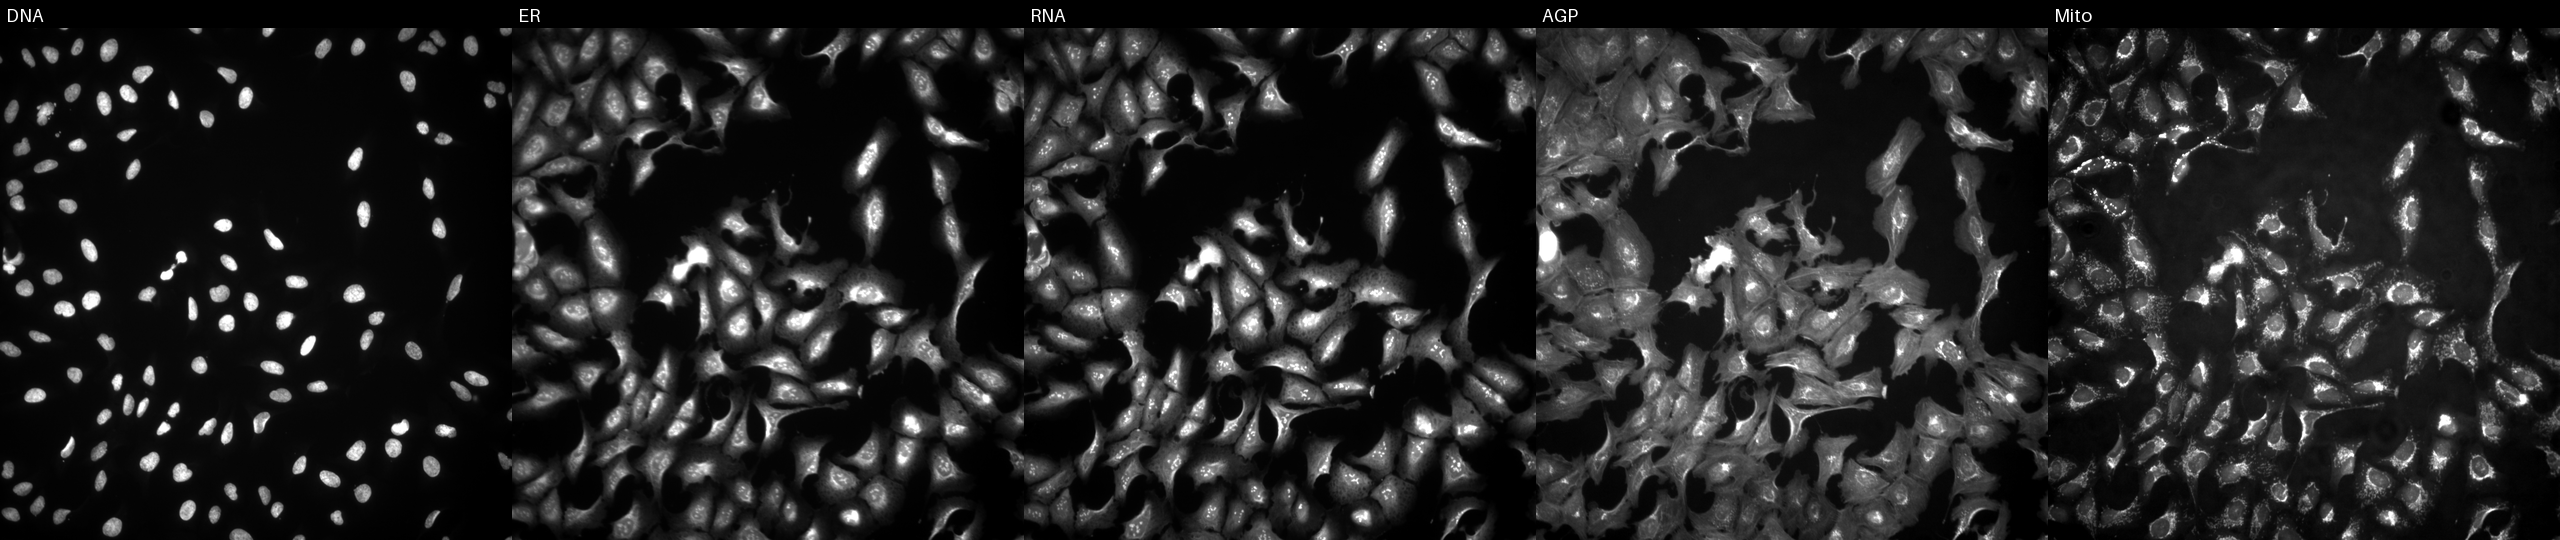
JUMP Cell Painting — ORF plate. U2OS cells transduced with an ORF construct for FAM209B. Channels (left→right): DNA, ER, RNA, AGP, and Mito. Source 4, plate BR00123509, well L02.